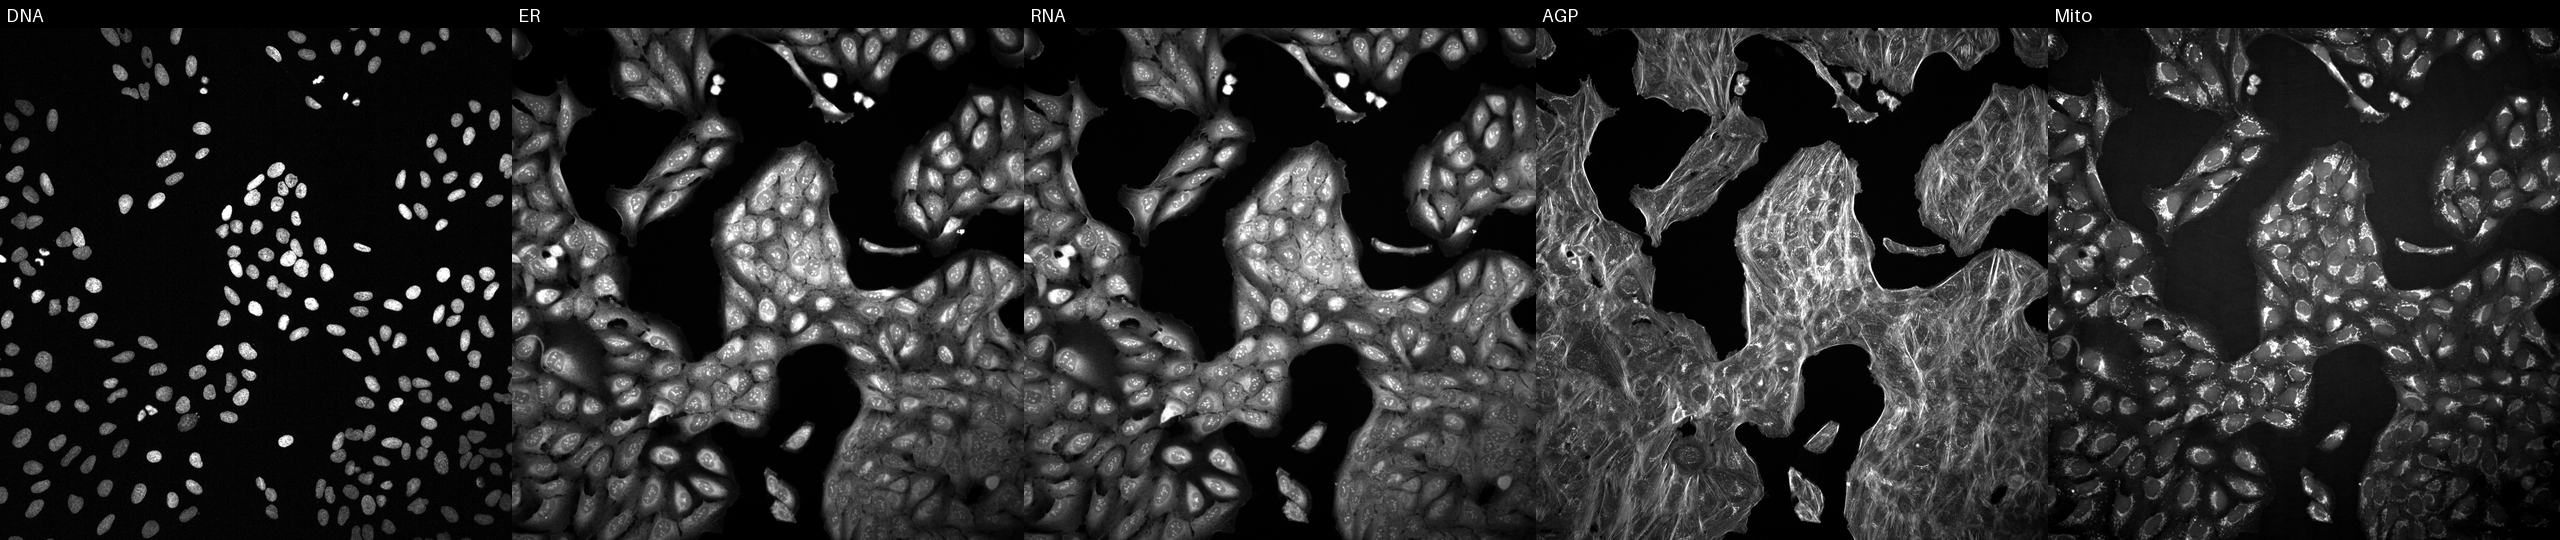
JUMP Cell Painting — COMPOUND plate. U2OS cells perturbed with a small-molecule compound (JUMP id JCP2022_101554). Panels show, left to right, DNA (nuclei); ER (endoplasmic reticulum); RNA (nucleoli and cytoplasmic RNA); AGP (actin cytoskeleton, Golgi, and plasma membrane); Mito (mitochondria). Source 2, plate 1053601756, well G20.